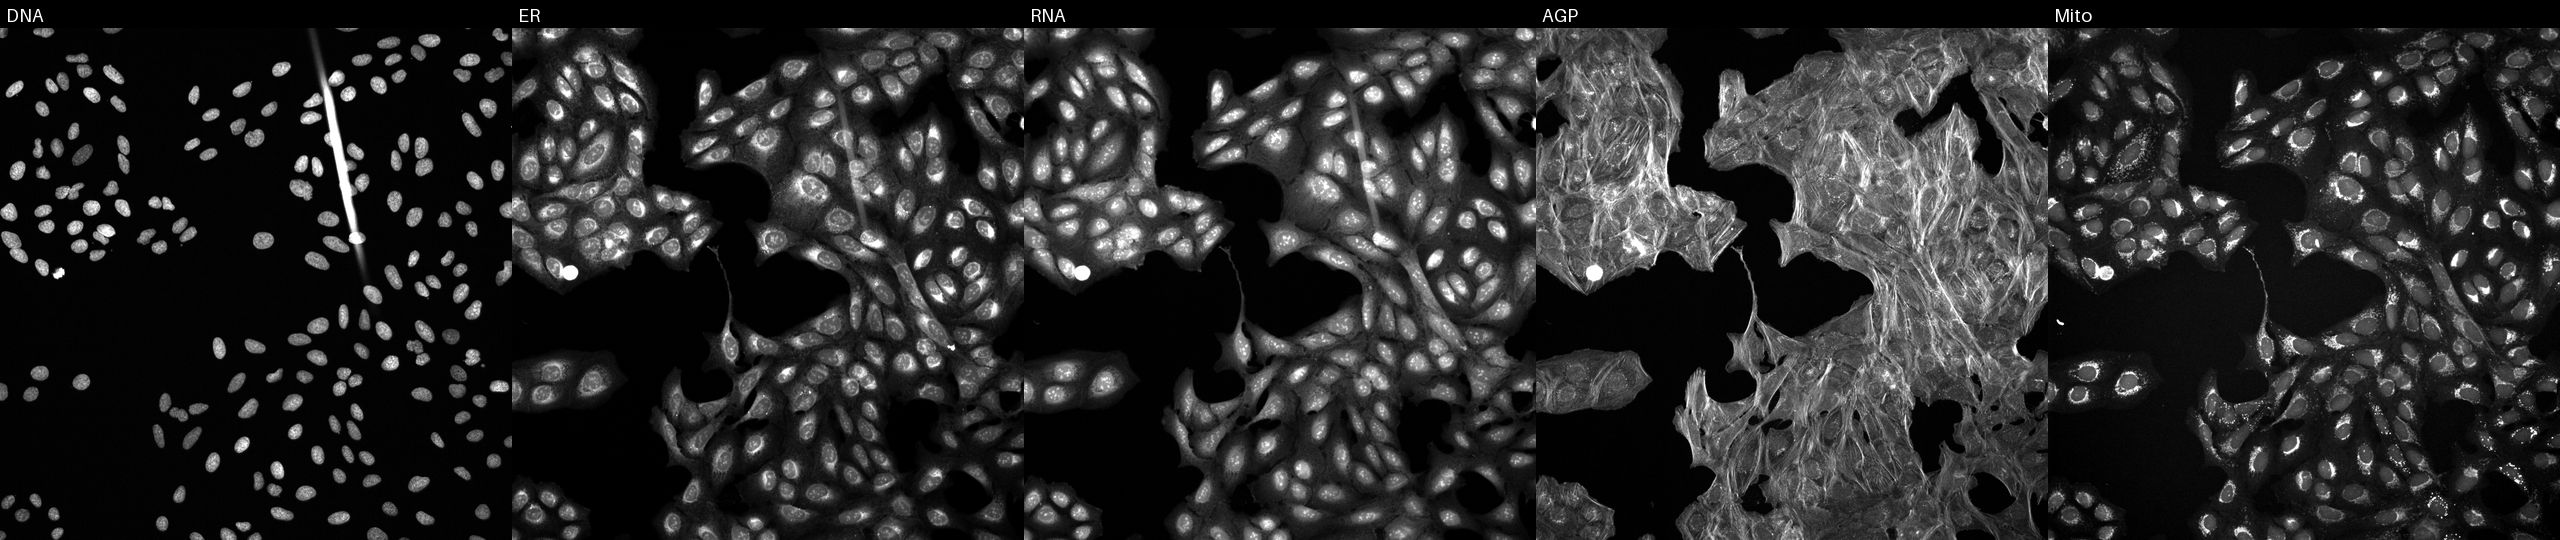
This image strip shows the five Cell Painting channels for a single field of U2OS cells treated with a small-molecule compound (JUMP id JCP2022_077350). From left to right: DNA, ER, RNA, AGP, and Mito.